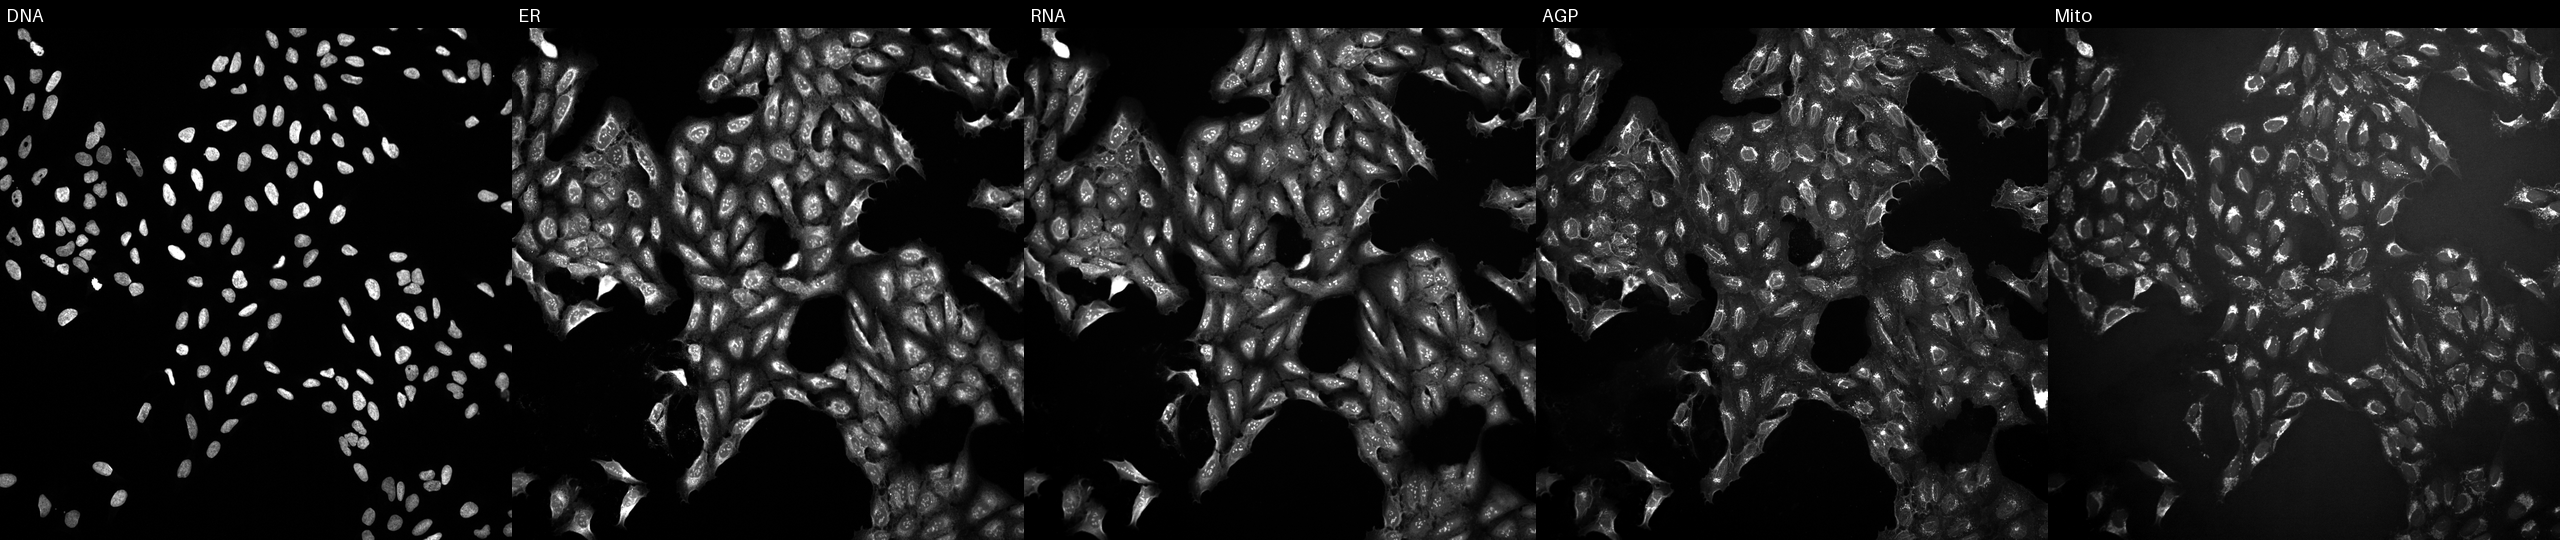
This image strip shows the five Cell Painting channels for a single field of U2OS cells exposed to a small-molecule compound (InChIKey PYEFPDQFAZNXLI-UHFFFAOYSA-N). Panels show, left to right, DNA, ER, RNA, AGP, and Mito. Source 10, plate Dest210803-153958, well J11.